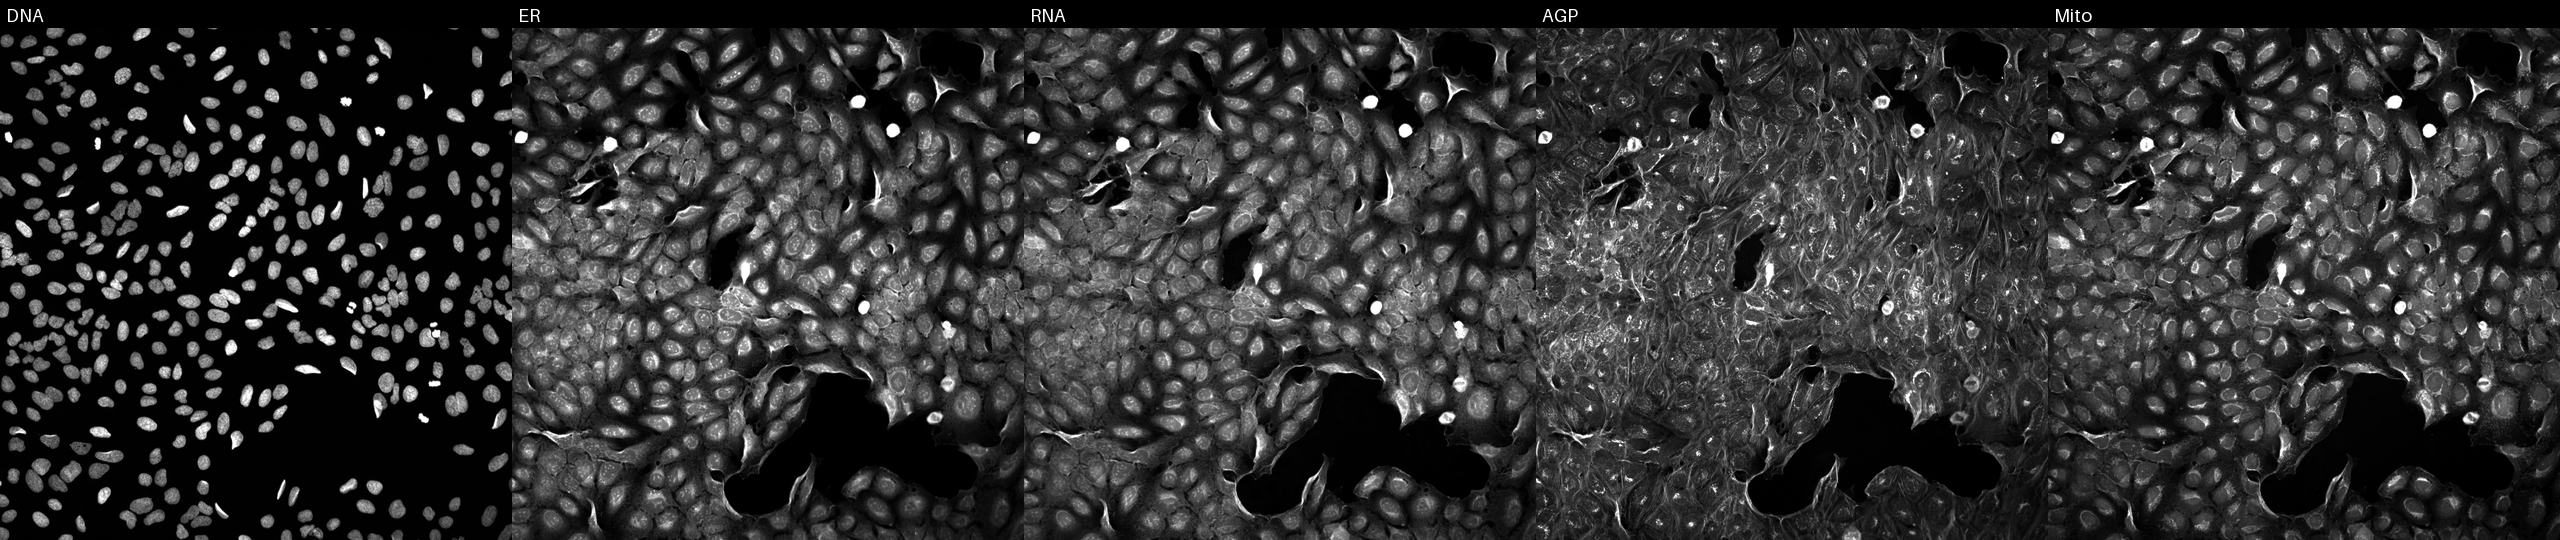
U2OS cells, Cell Painting assay, perturbed with a small-molecule compound [SMILES: COc1cccc(CNC(=O)c2cc(NC(C)=O)cc3nc(C)ccc23)c1OC] (JUMP id JCP2022_113953). From left to right: DNA, ER, RNA, AGP, and Mito. Each panel is percentile-stretched 16-bit fluorescence. Source 5, plate APTJUM105, well N14.